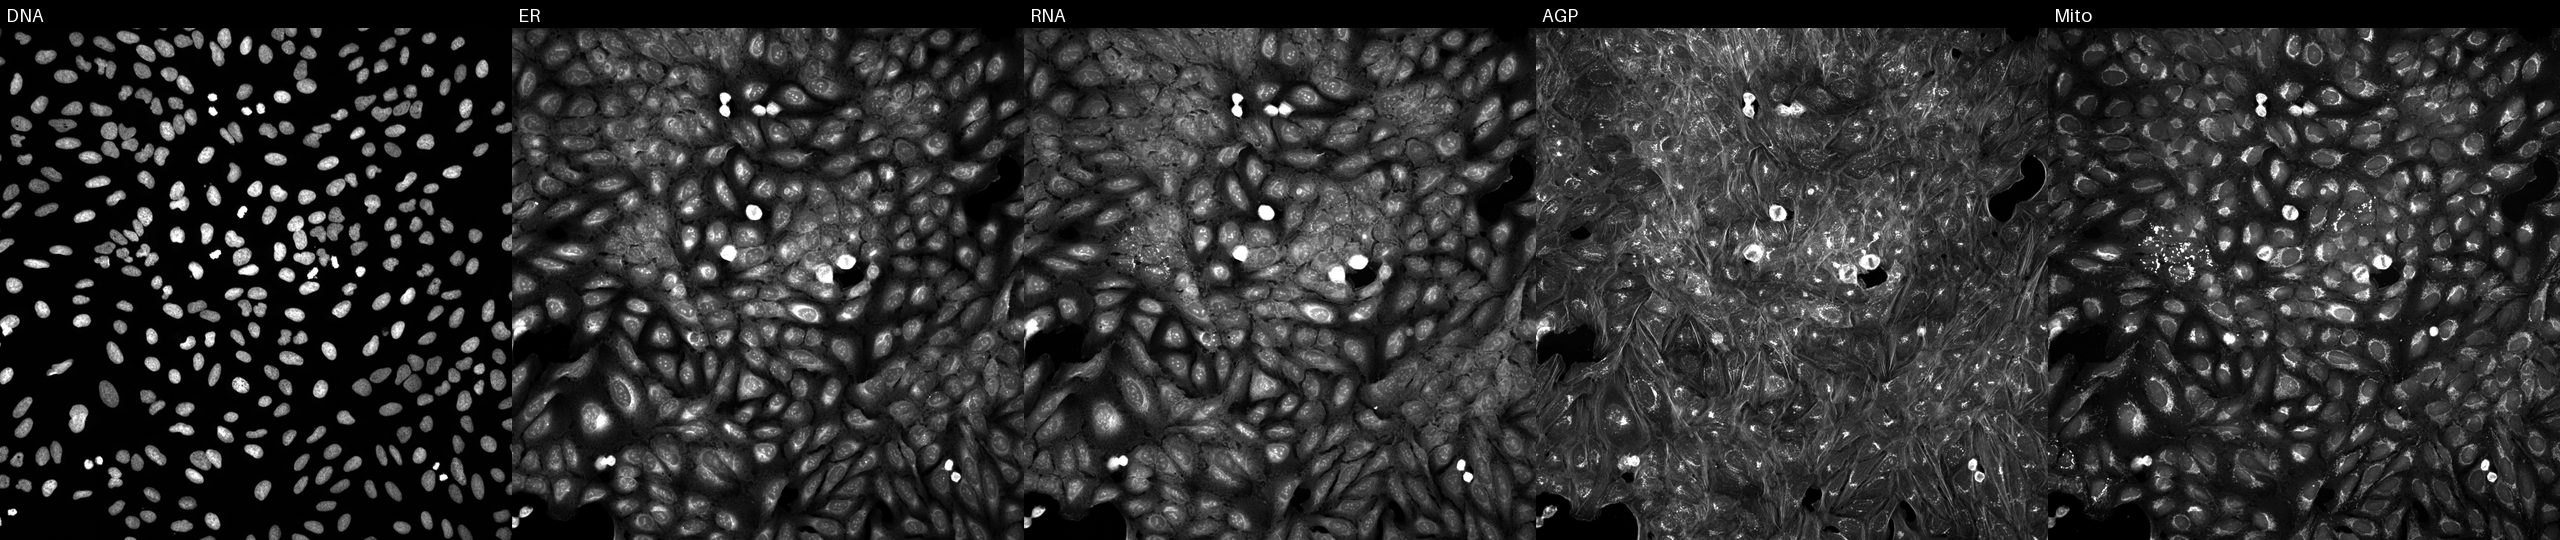
U2OS cells, Cell Painting assay, treated with DMSO vehicle only (negative control). The five panels, left to right, show DNA, ER, RNA, AGP, and Mito. Each panel is percentile-stretched 16-bit fluorescence.